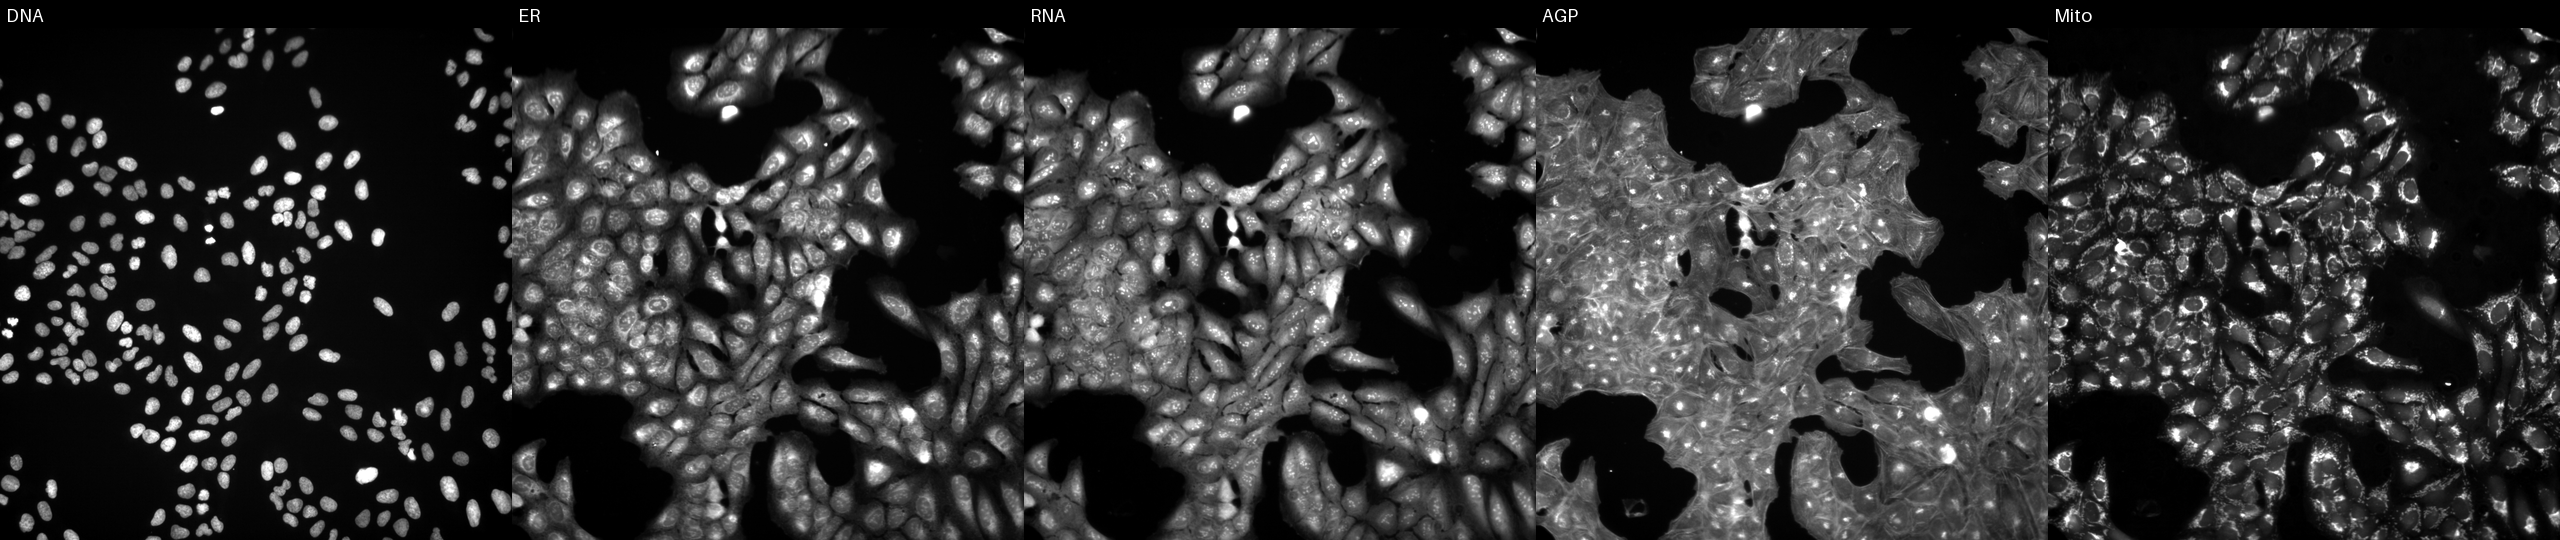
Five-channel Cell Painting image of U2OS cells perturbed with a small-molecule compound (InChIKey JUUFBMODXQKSTD-UHFFFAOYSA-N) (JUMP id JCP2022_042261). Panels show, left to right, DNA, ER, RNA, AGP, and Mito.